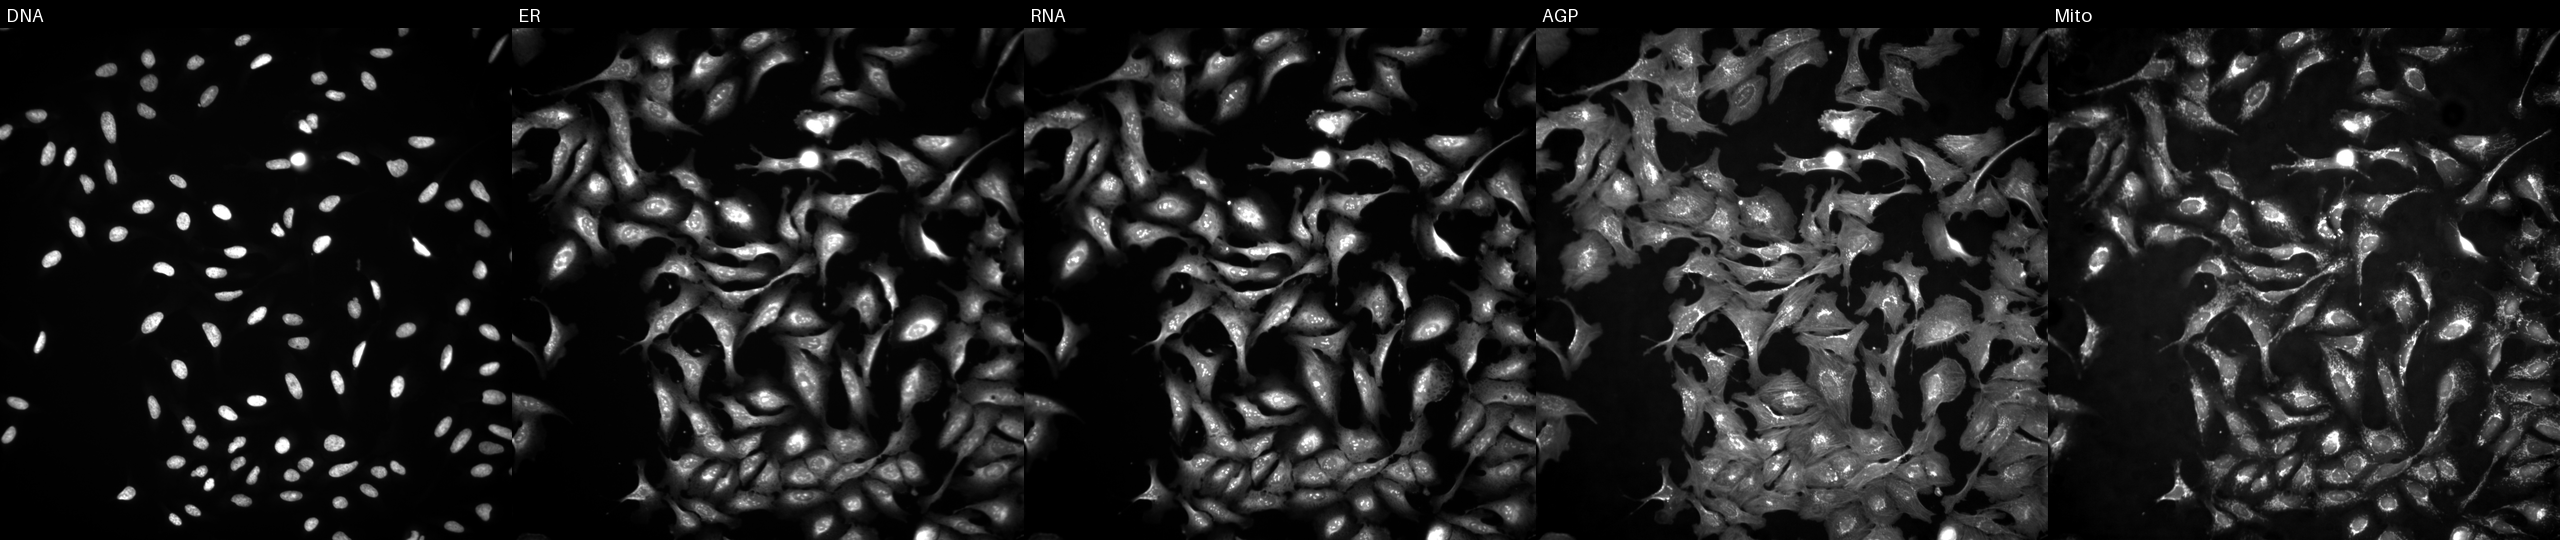
JUMP Cell Painting — ORF plate. U2OS cells transduced with an ORF construct for PTPN6. The five panels, left to right, show DNA, ER, RNA, AGP, and Mito.